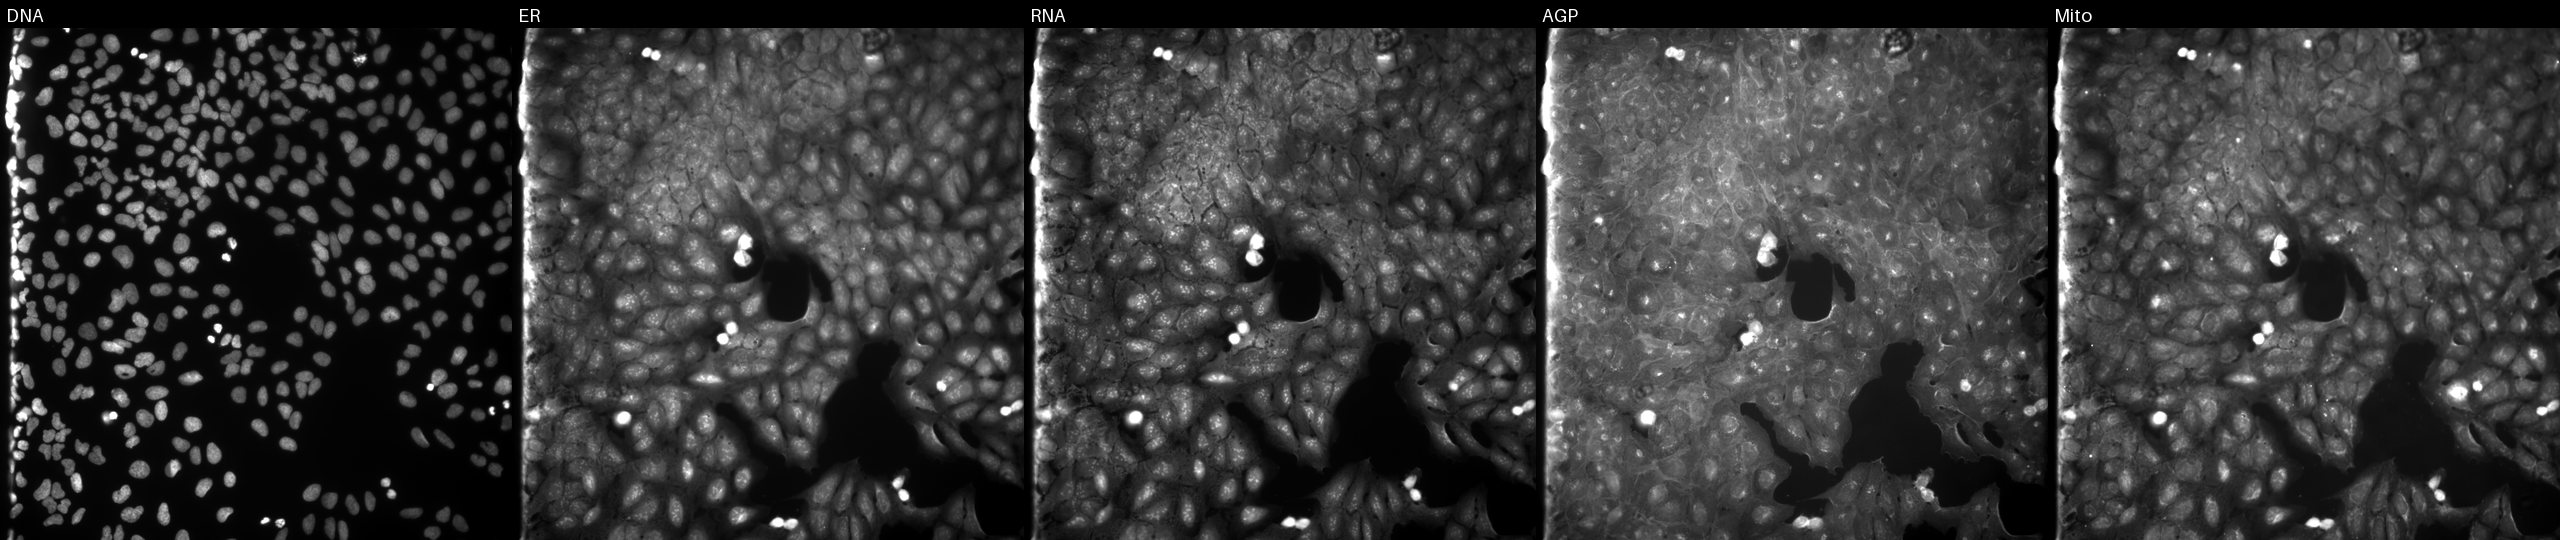
U2OS cells, Cell Painting assay, exposed to a small-molecule compound [SMILES: COc1ccccc1CNC(=O)C(=O)NCC1CCCO1] (JUMP id JCP2022_092852). Panels show, left to right, Hoechst 33342, concanavalin A, SYTO 14, phalloidin and WGA, MitoTracker. Each panel is percentile-stretched 16-bit fluorescence. Source 9, plate GR00003382, well O08.